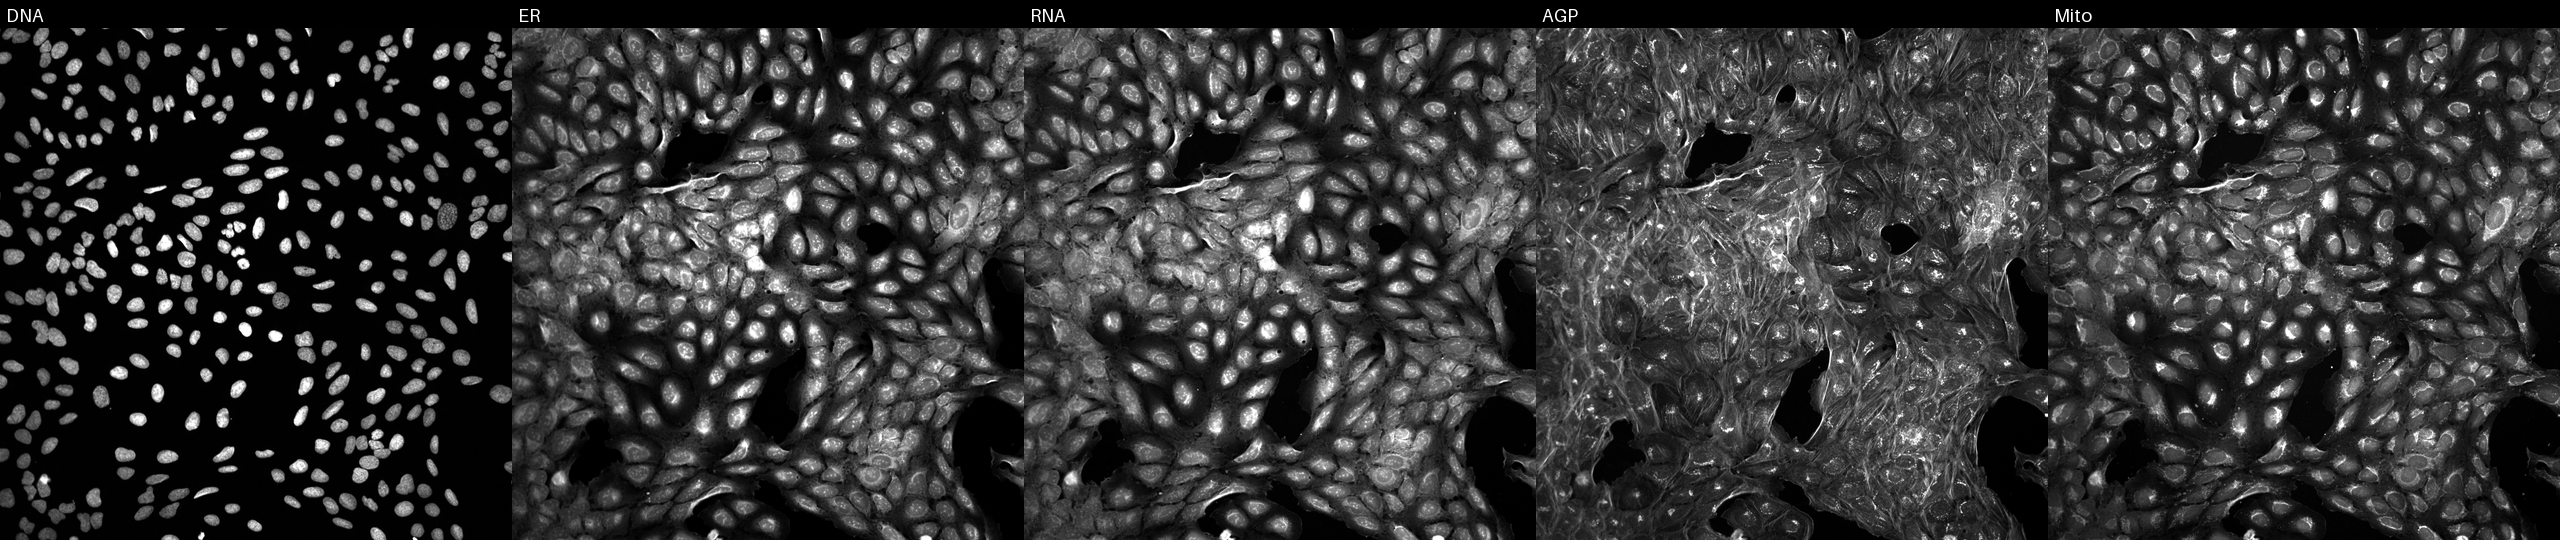
JUMP Cell Painting — COMPOUND plate. U2OS cells treated with a small-molecule compound. Channels (left→right): Hoechst 33342, concanavalin A, SYTO 14, phalloidin and WGA, MitoTracker.